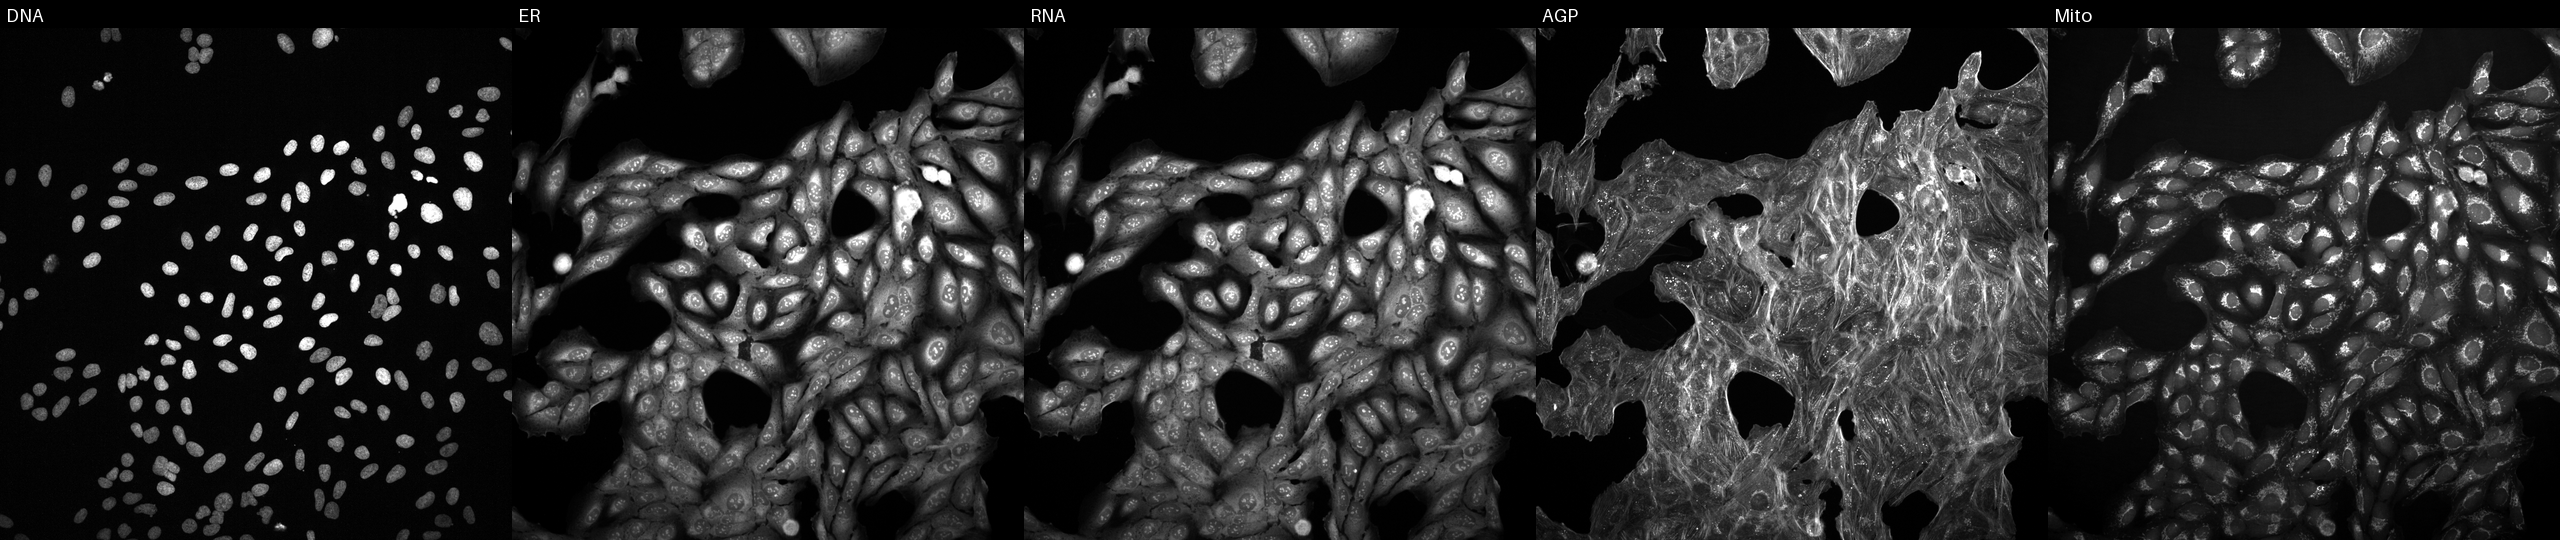
Channels (left→right): DNA, ER, RNA, AGP, and Mito. U2OS osteosarcoma cells exposed to a small-molecule compound (InChIKey QWJOPXDAQCDRRM-UHFFFAOYSA-N) (JUMP id JCP2022_076300). Cell Painting assay, JUMP-CP dataset. Source 2, plate 1053597936, well M16.